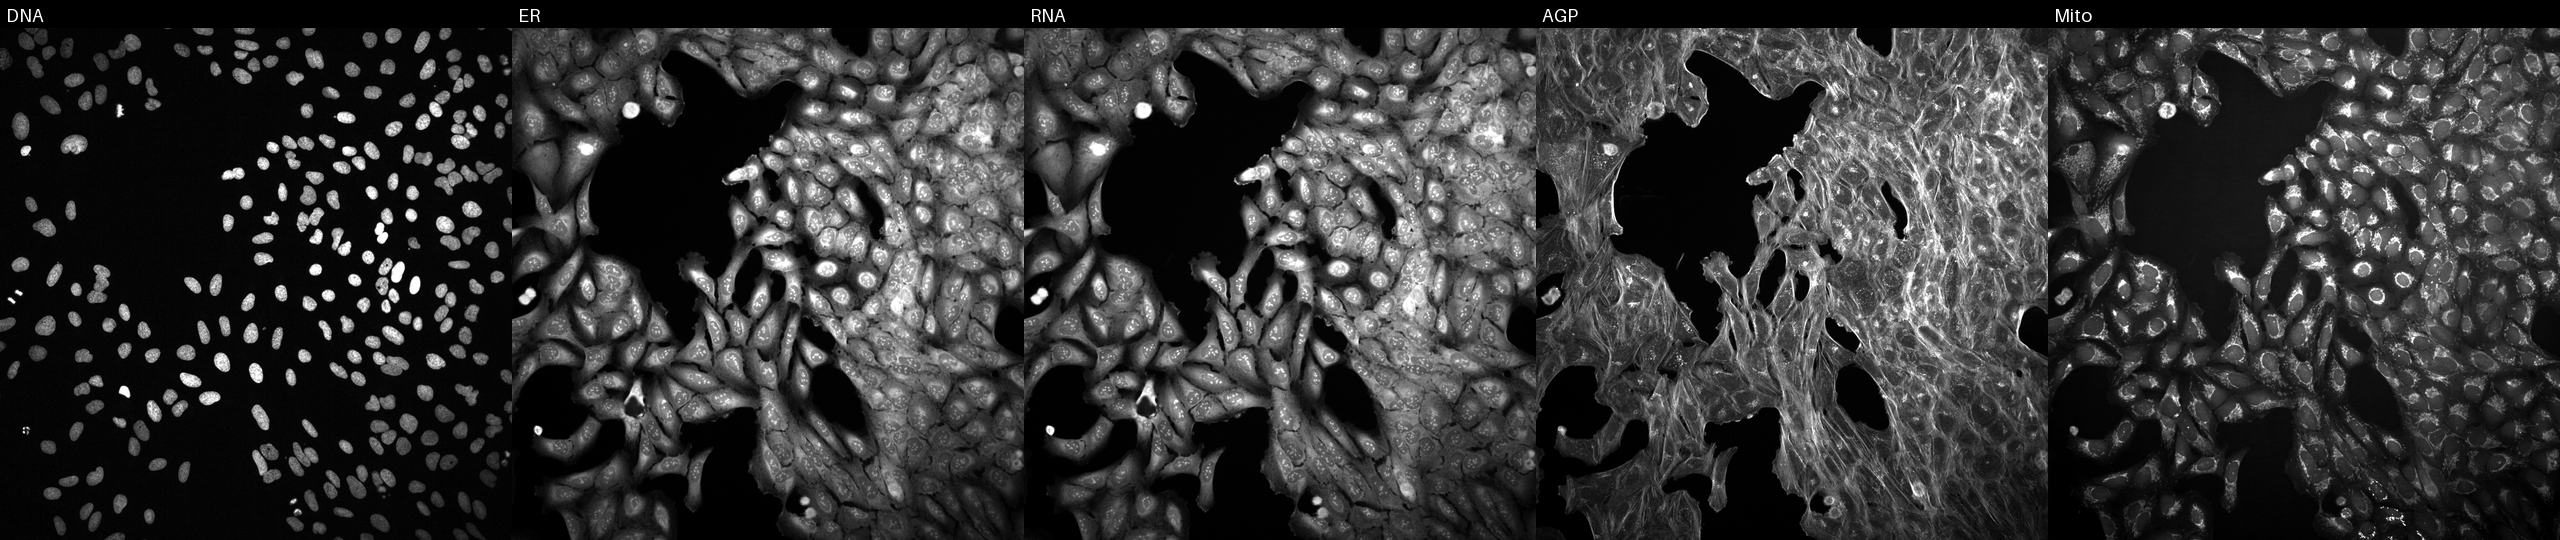
From left to right: DNA (nuclei); ER (endoplasmic reticulum); RNA (nucleoli and cytoplasmic RNA); AGP (actin cytoskeleton, Golgi, and plasma membrane); Mito (mitochondria). U2OS osteosarcoma cells exposed to DMSO alone as a negative control (JUMP id JCP2022_033924). Cell Painting assay, JUMP-CP dataset. Source 2, plate 1053597936, well M21.